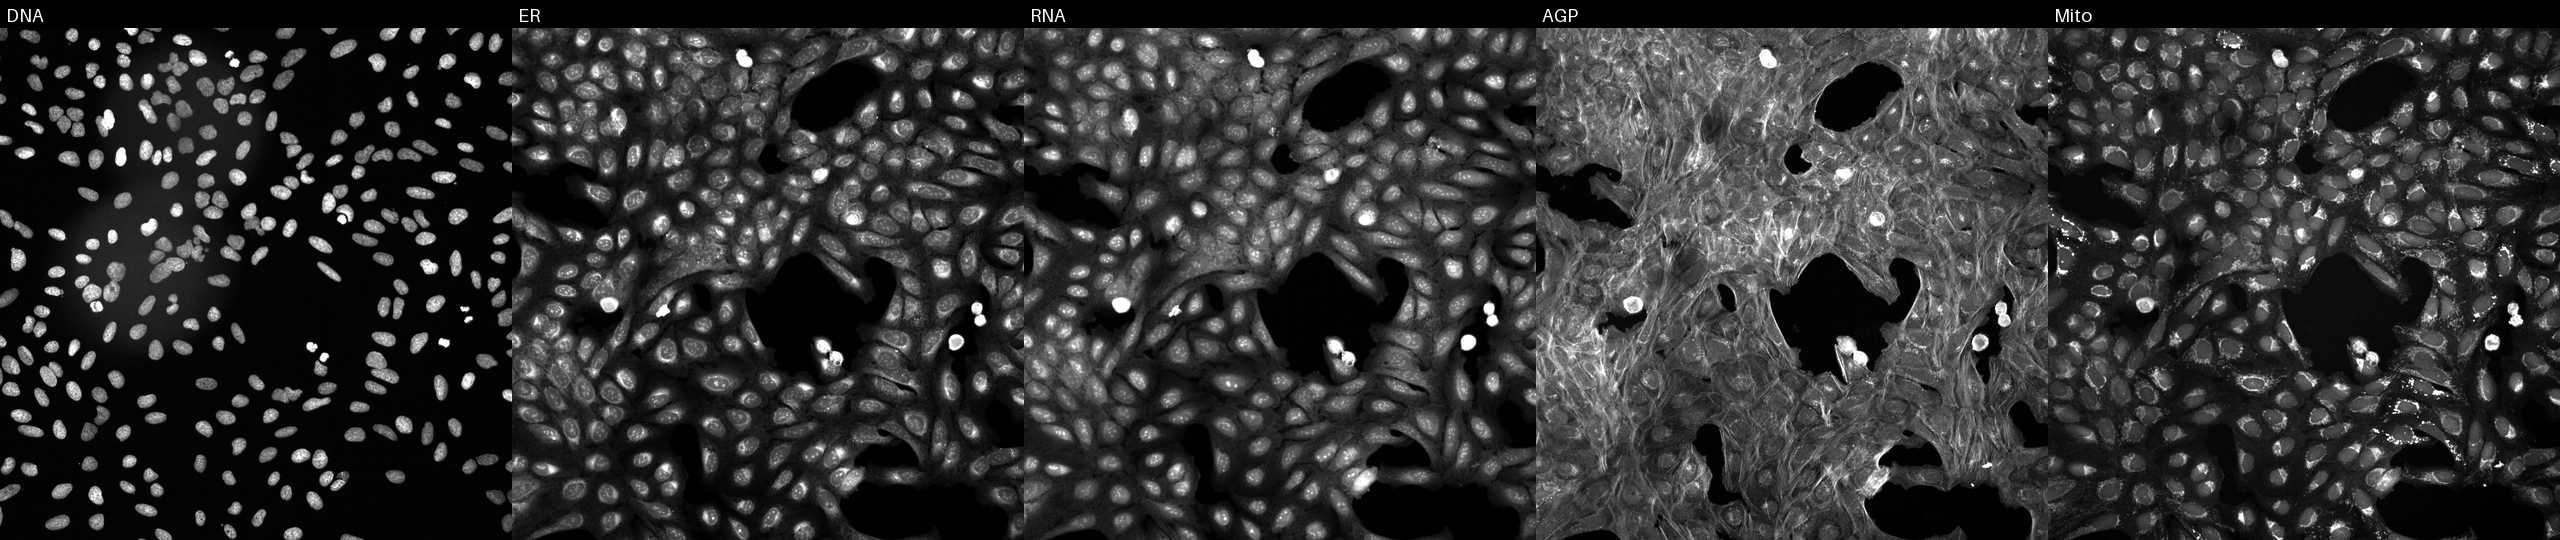
JUMP Cell Painting — TARGET2 plate. U2OS cells treated with DMSO vehicle only (negative control) (JUMP id JCP2022_033924). From left to right: DNA (nuclei); ER (endoplasmic reticulum); RNA (nucleoli and cytoplasmic RNA); AGP (actin cytoskeleton, Golgi, and plasma membrane); Mito (mitochondria). Source 6, plate 110000294901, well G03.